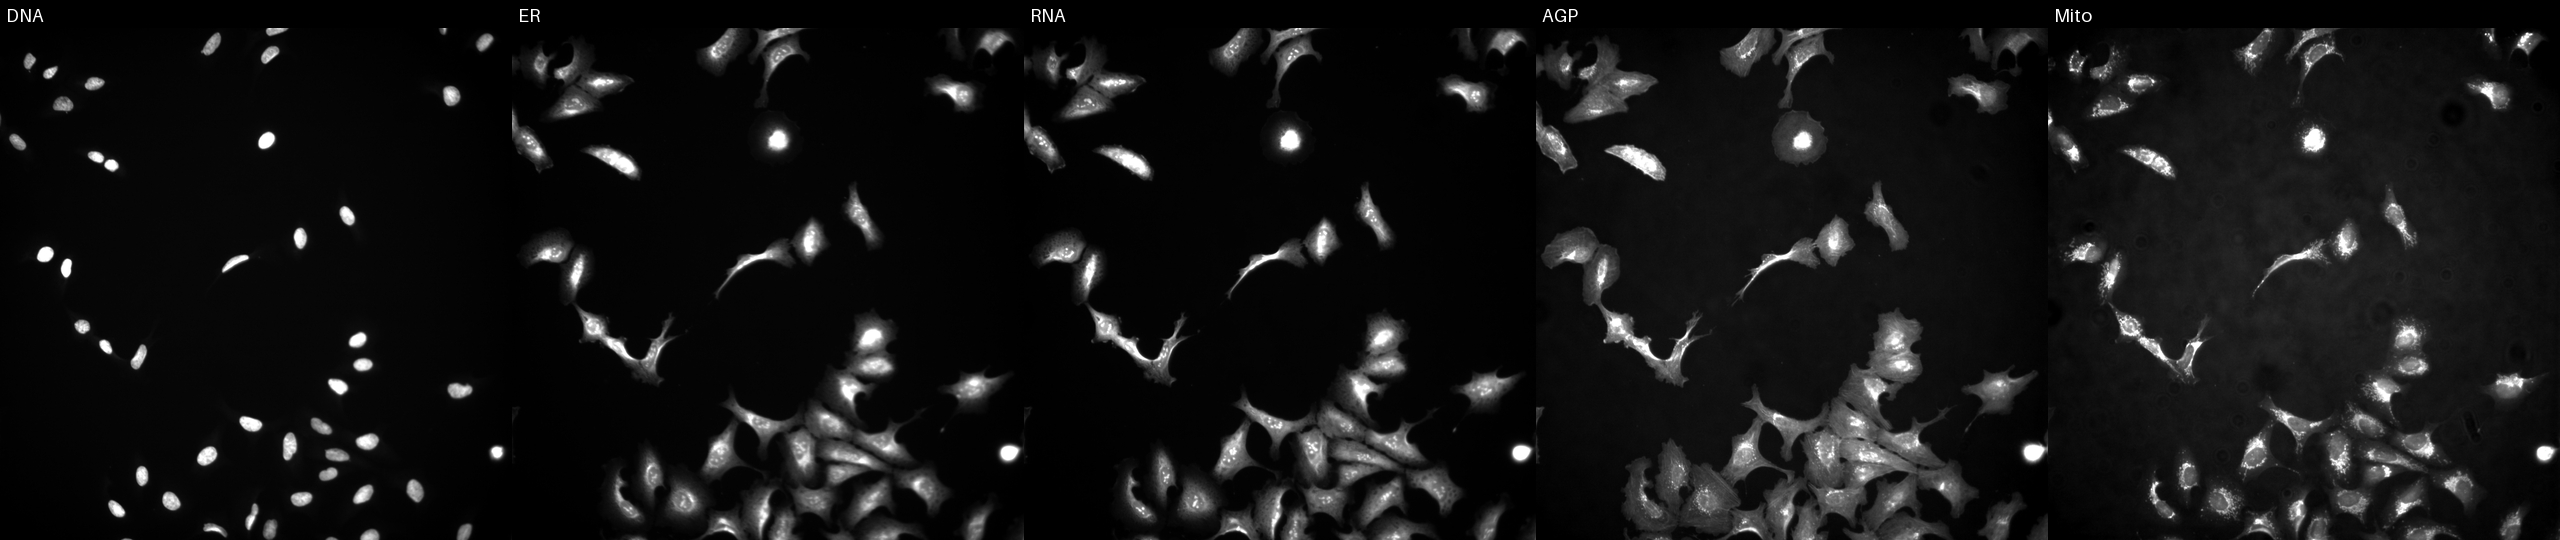
JUMP Cell Painting — ORF plate. U2OS cells expressing eGFP (ORF positive control) (JUMP id JCP2022_915132). The five panels, left to right, show Hoechst 33342, concanavalin A, SYTO 14, phalloidin and WGA, MitoTracker.